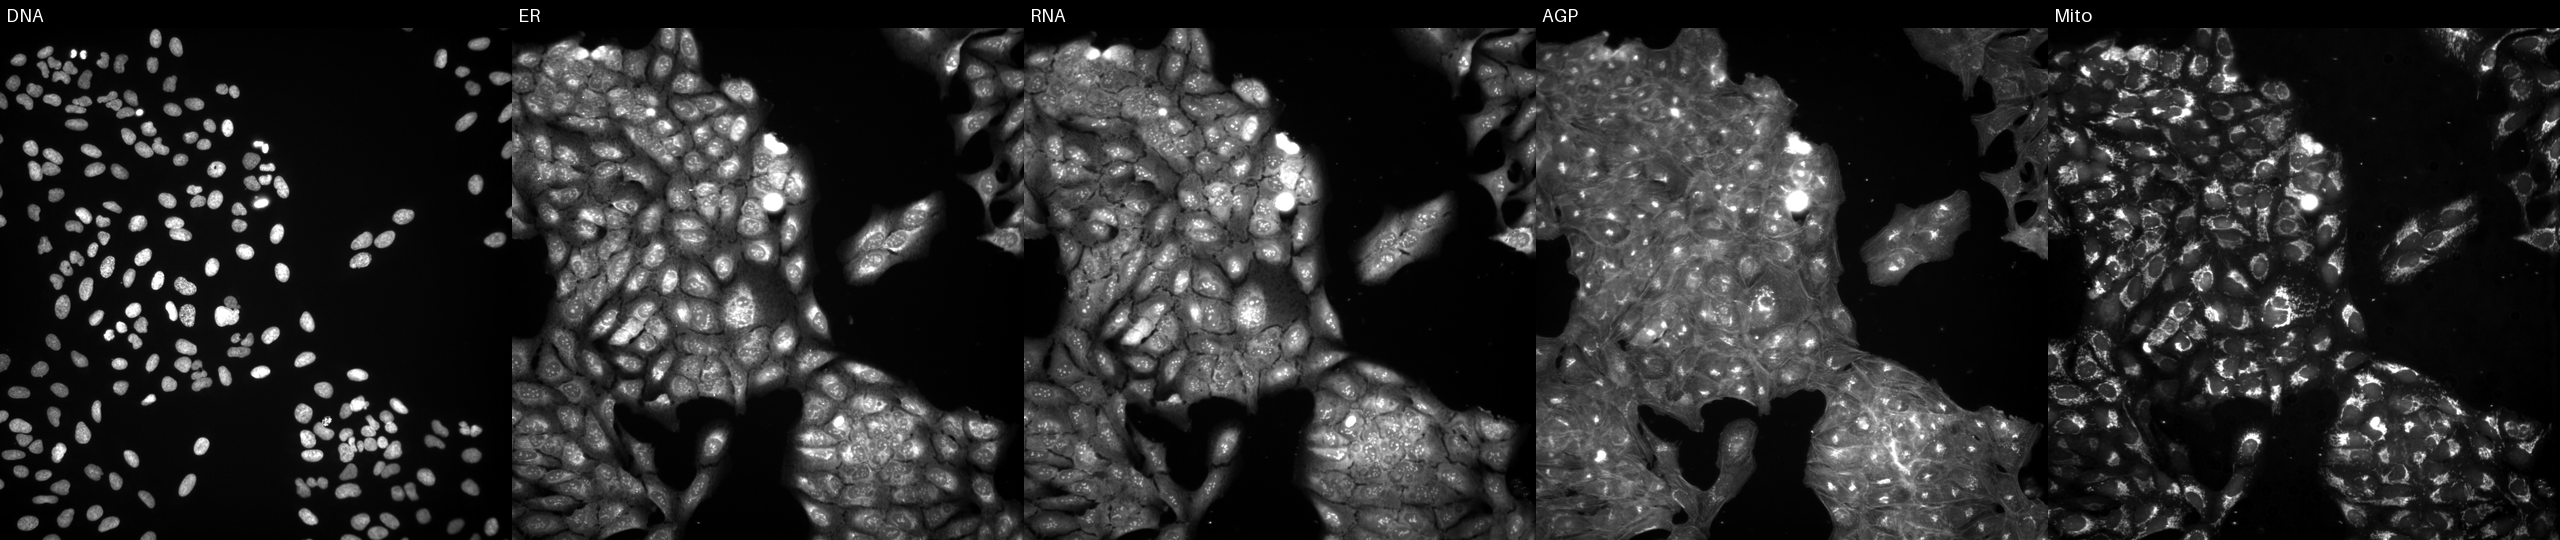
JUMP Cell Painting — TARGET2 plate. U2OS cells treated with a small-molecule compound (InChIKey FQUAFMNPXPXOJE-UHFFFAOYSA-N) (JUMP id JCP2022_022359). The five panels, left to right, show DNA (nuclei); ER (endoplasmic reticulum); RNA (nucleoli and cytoplasmic RNA); AGP (actin cytoskeleton, Golgi, and plasma membrane); Mito (mitochondria). Source 3, plate JCPQC052, well I04.